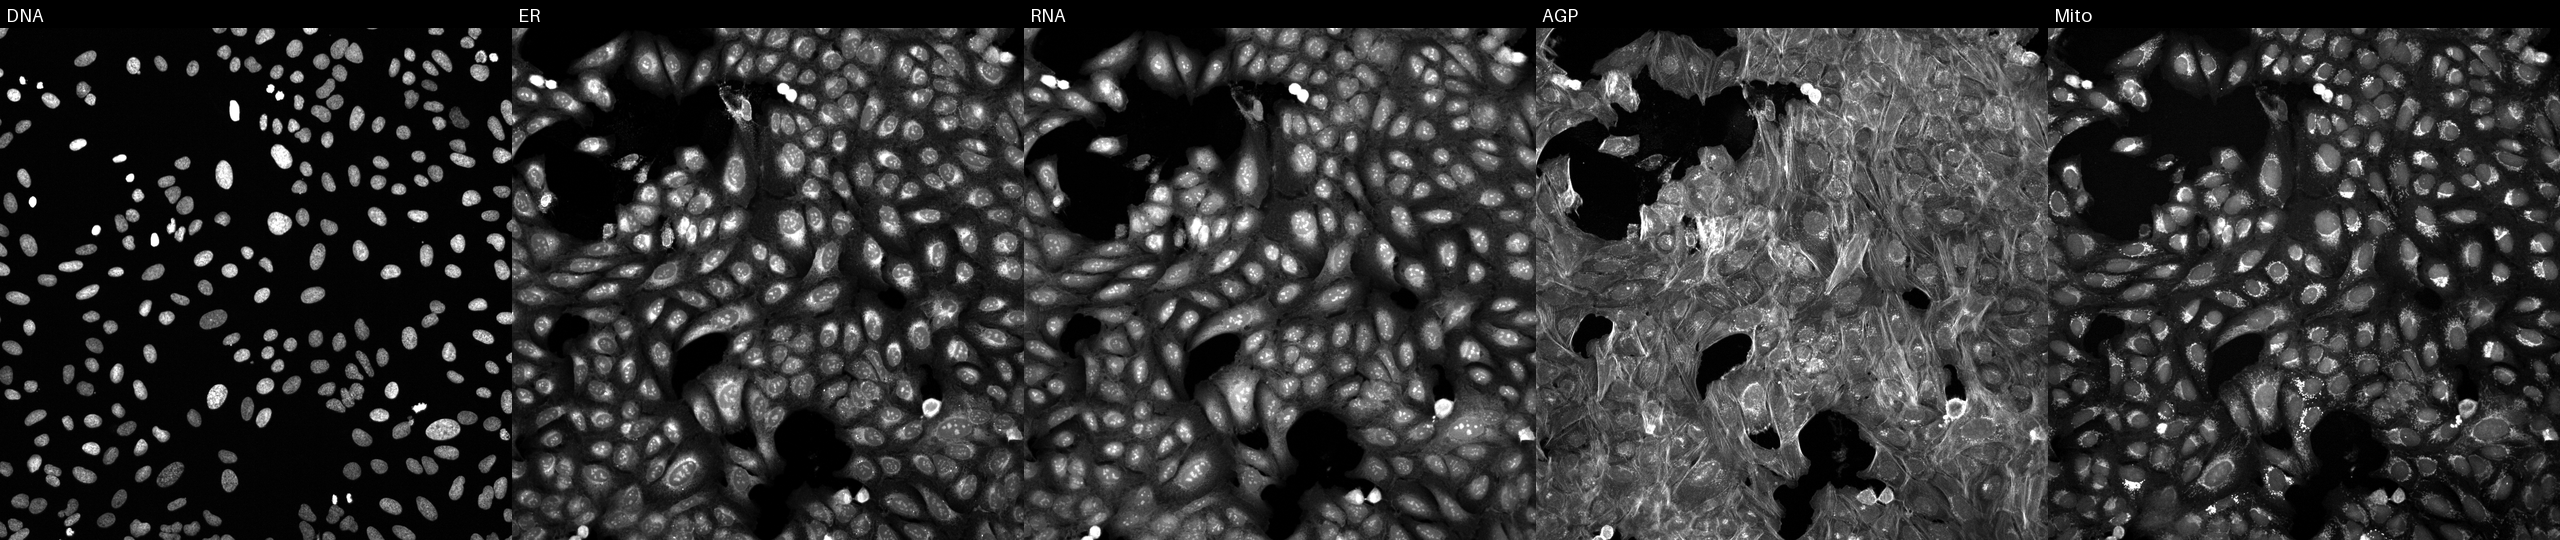
The five panels, left to right, show DNA (nuclei); ER (endoplasmic reticulum); RNA (nucleoli and cytoplasmic RNA); AGP (actin cytoskeleton, Golgi, and plasma membrane); Mito (mitochondria). U2OS osteosarcoma cells exposed to a small-molecule compound (JUMP id JCP2022_034137). Cell Painting assay, JUMP-CP dataset. Source 6, plate 110000294901, well P04.